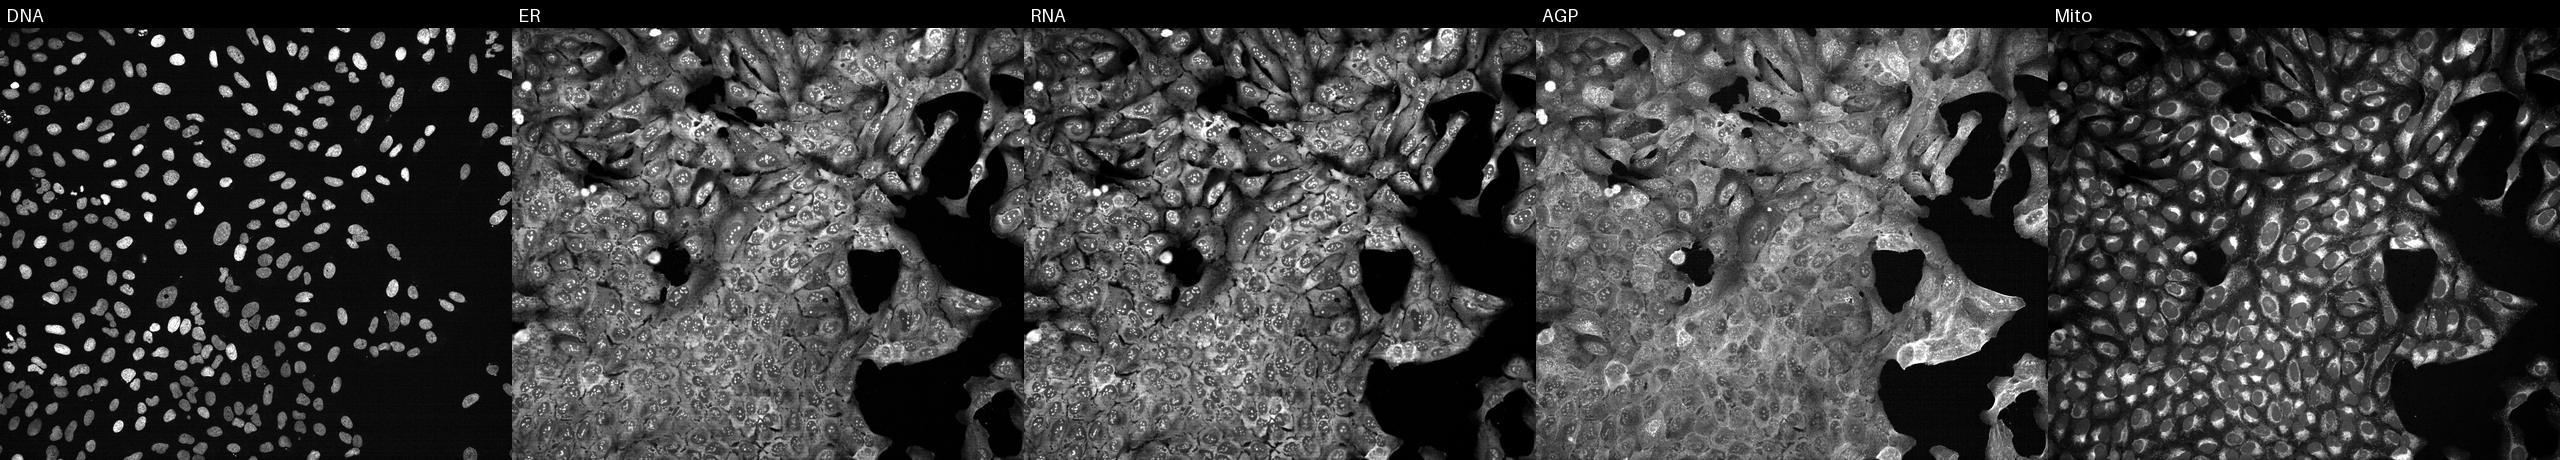
The five panels, left to right, show Hoechst 33342, concanavalin A, SYTO 14, phalloidin and WGA, MitoTracker. U2OS osteosarcoma cells following CRISPR knockout of ELMOD3 (JUMP id JCP2022_802098). Cell Painting assay, JUMP-CP dataset. Source 13, plate CP-CC9-R2-02, well M16.